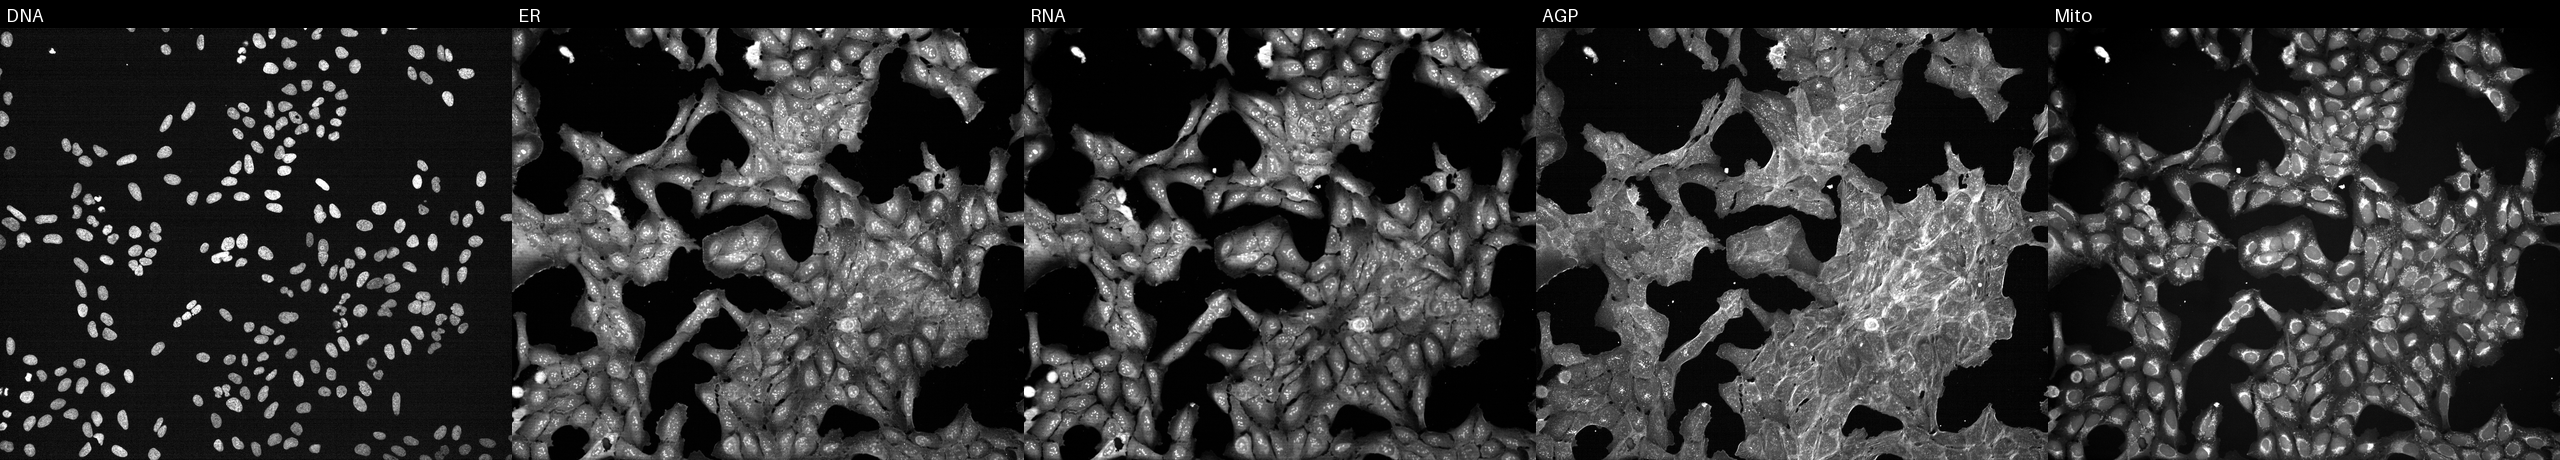
This image strip shows the five Cell Painting channels for a single field of U2OS cells perturbed with a small-molecule compound (InChIKey NGTDJJKTGRNNAU-UHFFFAOYSA-N) [SMILES: OC(Cc1ccncc1)C(Cl)(Cl)Cl]. From left to right: DNA (nuclei); ER (endoplasmic reticulum); RNA (nucleoli and cytoplasmic RNA); AGP (actin cytoskeleton, Golgi, and plasma membrane); Mito (mitochondria). Source 7, plate CP3-SC1-25, well J16.